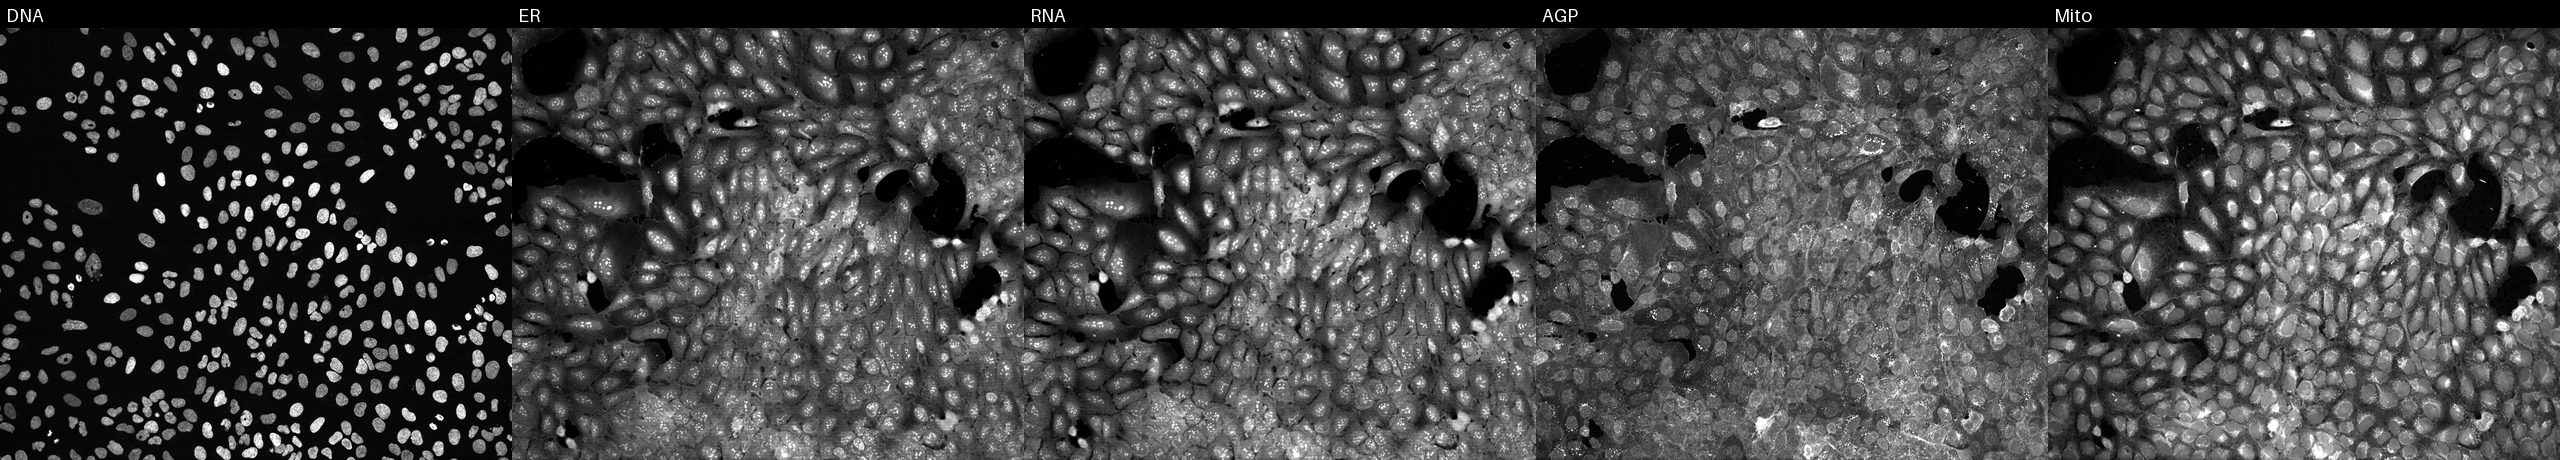
This image strip shows the five Cell Painting channels for a single field of U2OS cells treated with quinidine (positive-control compound) (JUMP id JCP2022_050797). From left to right: DNA (nuclei); ER (endoplasmic reticulum); RNA (nucleoli and cytoplasmic RNA); AGP (actin cytoskeleton, Golgi, and plasma membrane); Mito (mitochondria).